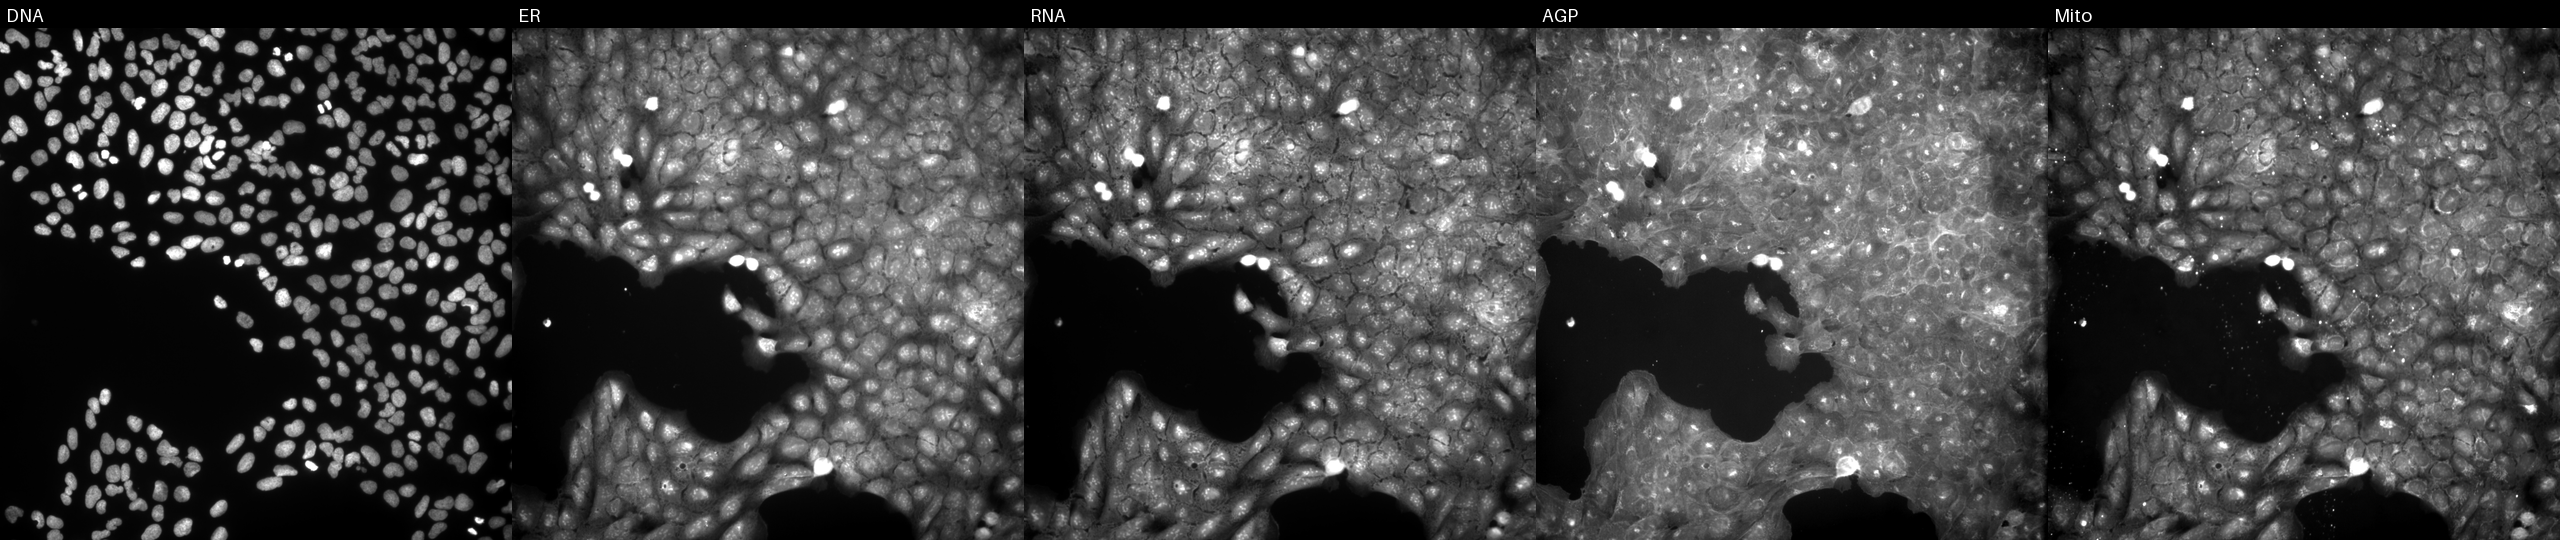
Panels show, left to right, DNA, ER, RNA, AGP, and Mito. U2OS osteosarcoma cells exposed to DMSO alone as a negative control. Cell Painting assay, JUMP-CP dataset.